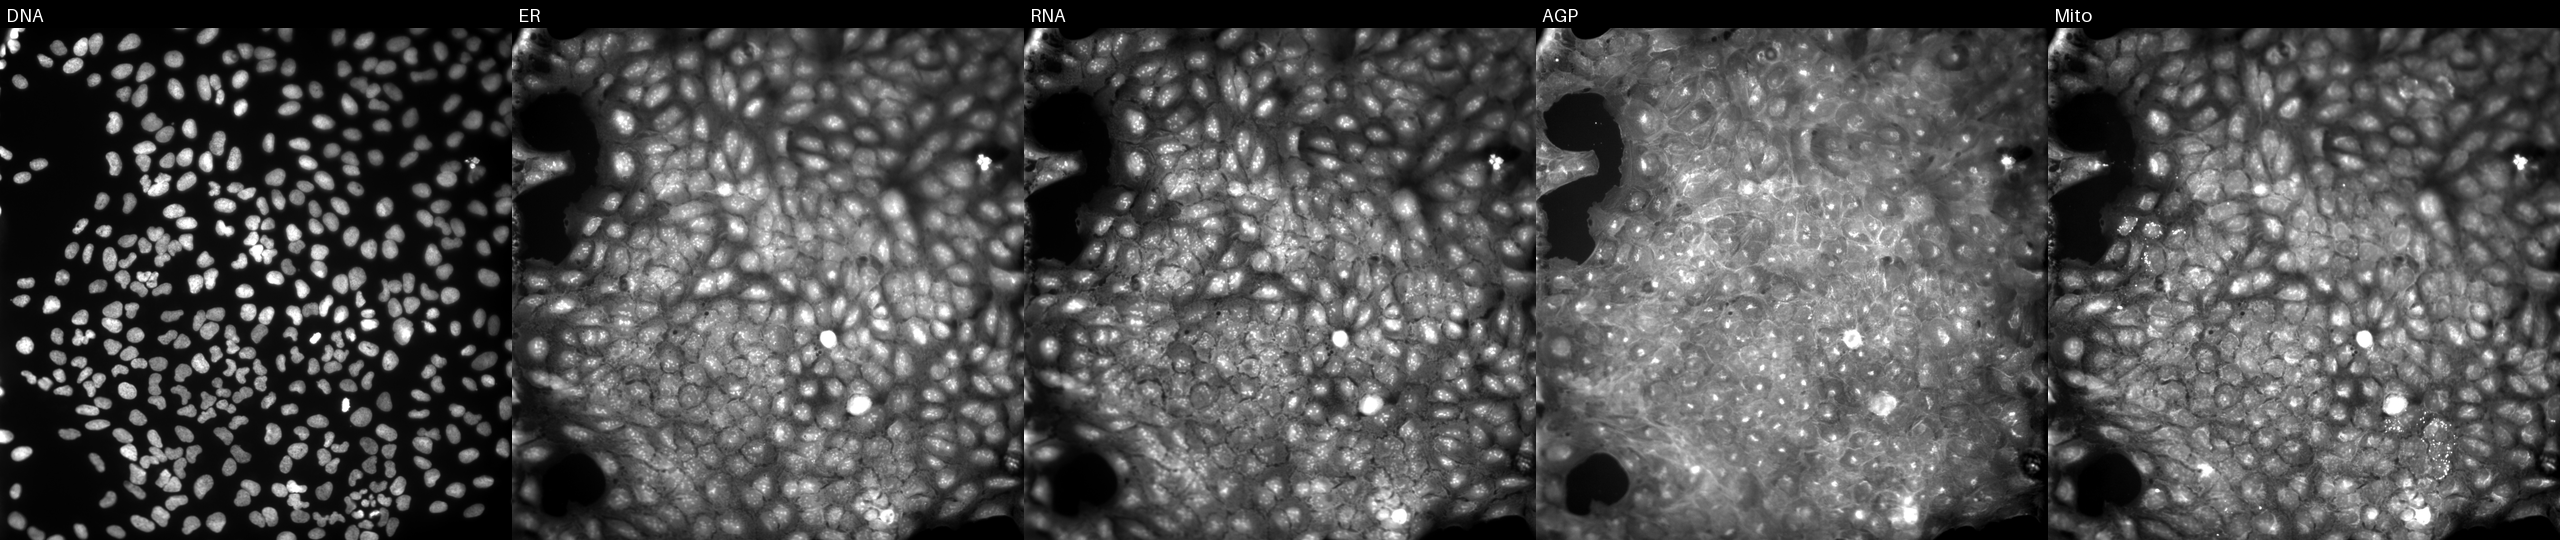
U2OS cells, Cell Painting assay, exposed to a small-molecule compound (InChIKey BZZWXGXDOUDVGZ-UHFFFAOYSA-N) [SMILES: COc1ccc(C)cc1NC(=O)CCN1CCN(c2ccccc2)CC1]. Channels (left→right): DNA, ER, RNA, AGP, and Mito. Each panel is percentile-stretched 16-bit fluorescence.